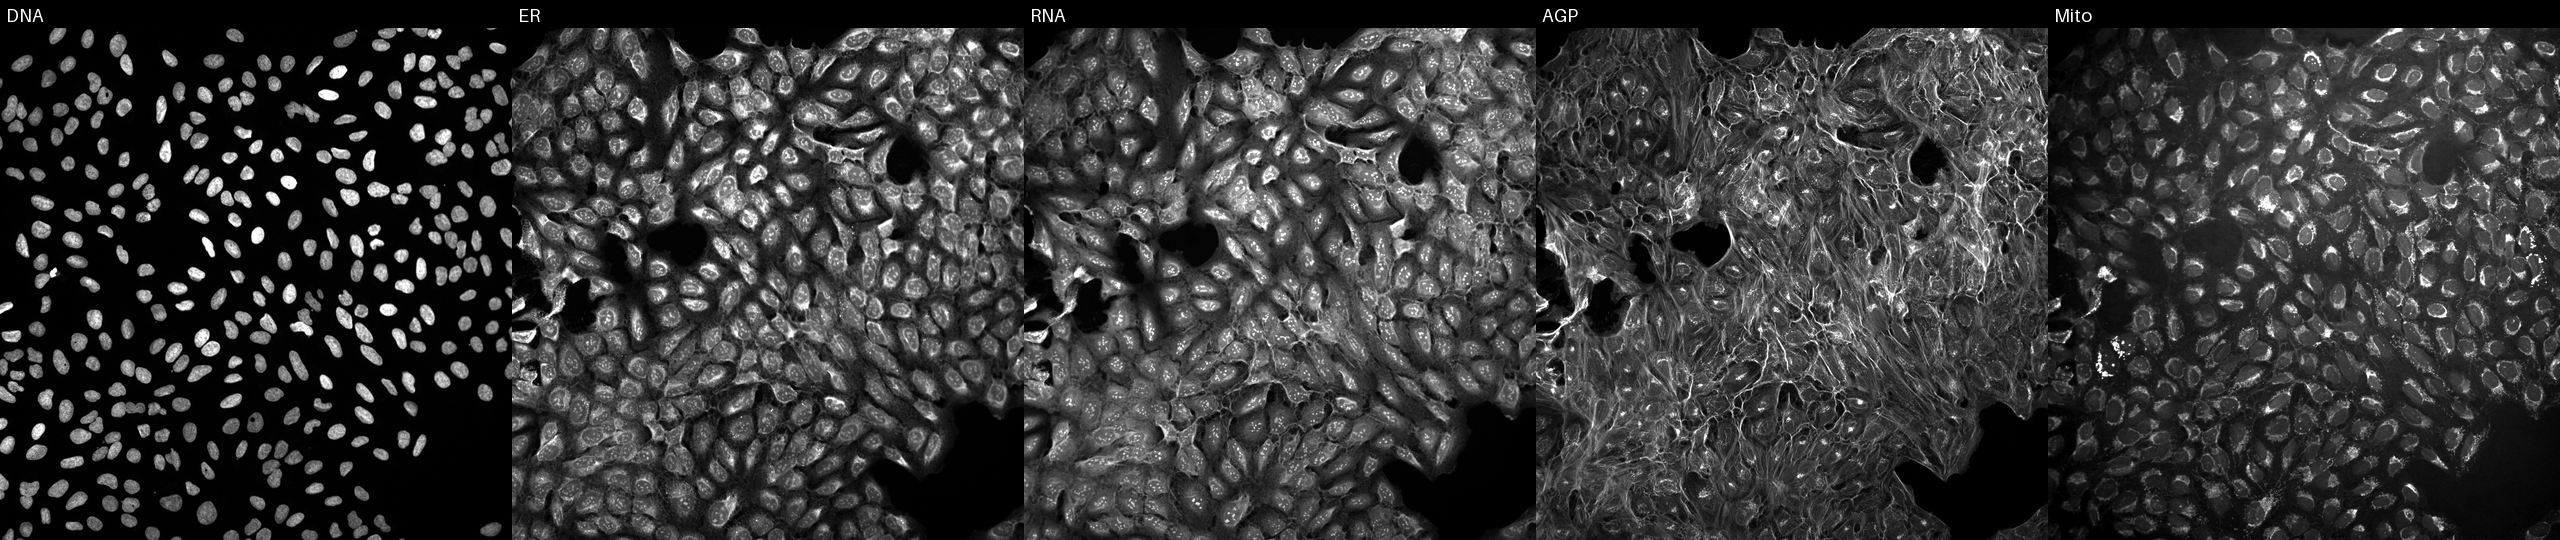
This image strip shows the five Cell Painting channels for a single field of U2OS cells untreated (empty-well control). Channels (left→right): DNA (nuclei); ER (endoplasmic reticulum); RNA (nucleoli and cytoplasmic RNA); AGP (actin cytoskeleton, Golgi, and plasma membrane); Mito (mitochondria). Source 10, plate Dest210531-152324, well O13.